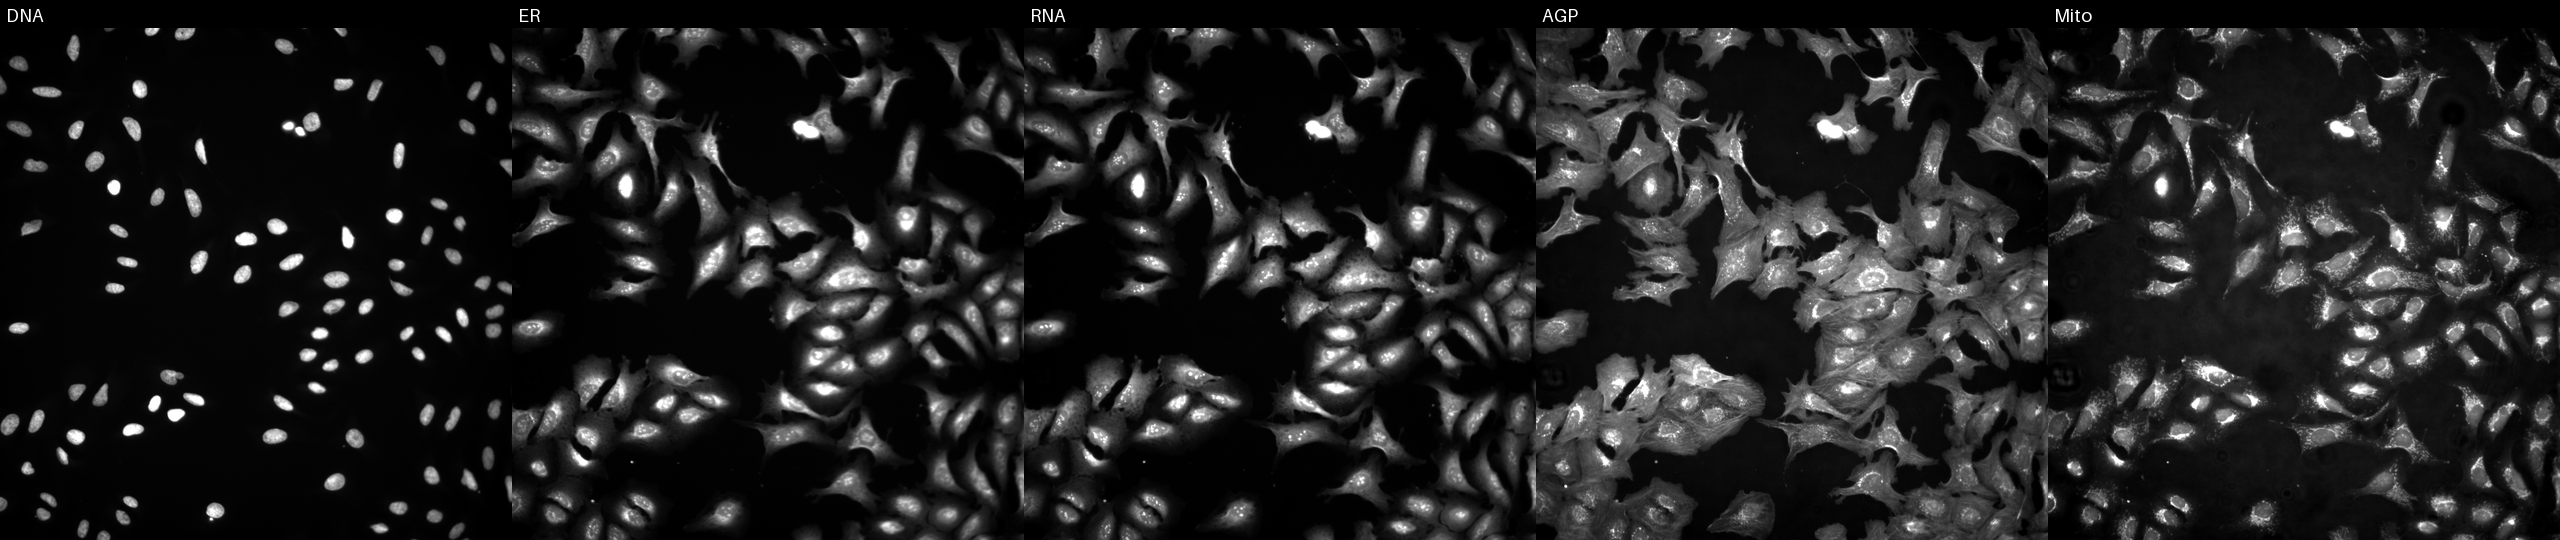
High-content fluorescence microscopy (Cell Painting). Cell line: U2OS. Perturbation: transduced with an ORF construct for EIF2AK4. Panels show, left to right, Hoechst 33342, concanavalin A, SYTO 14, phalloidin and WGA, MitoTracker.